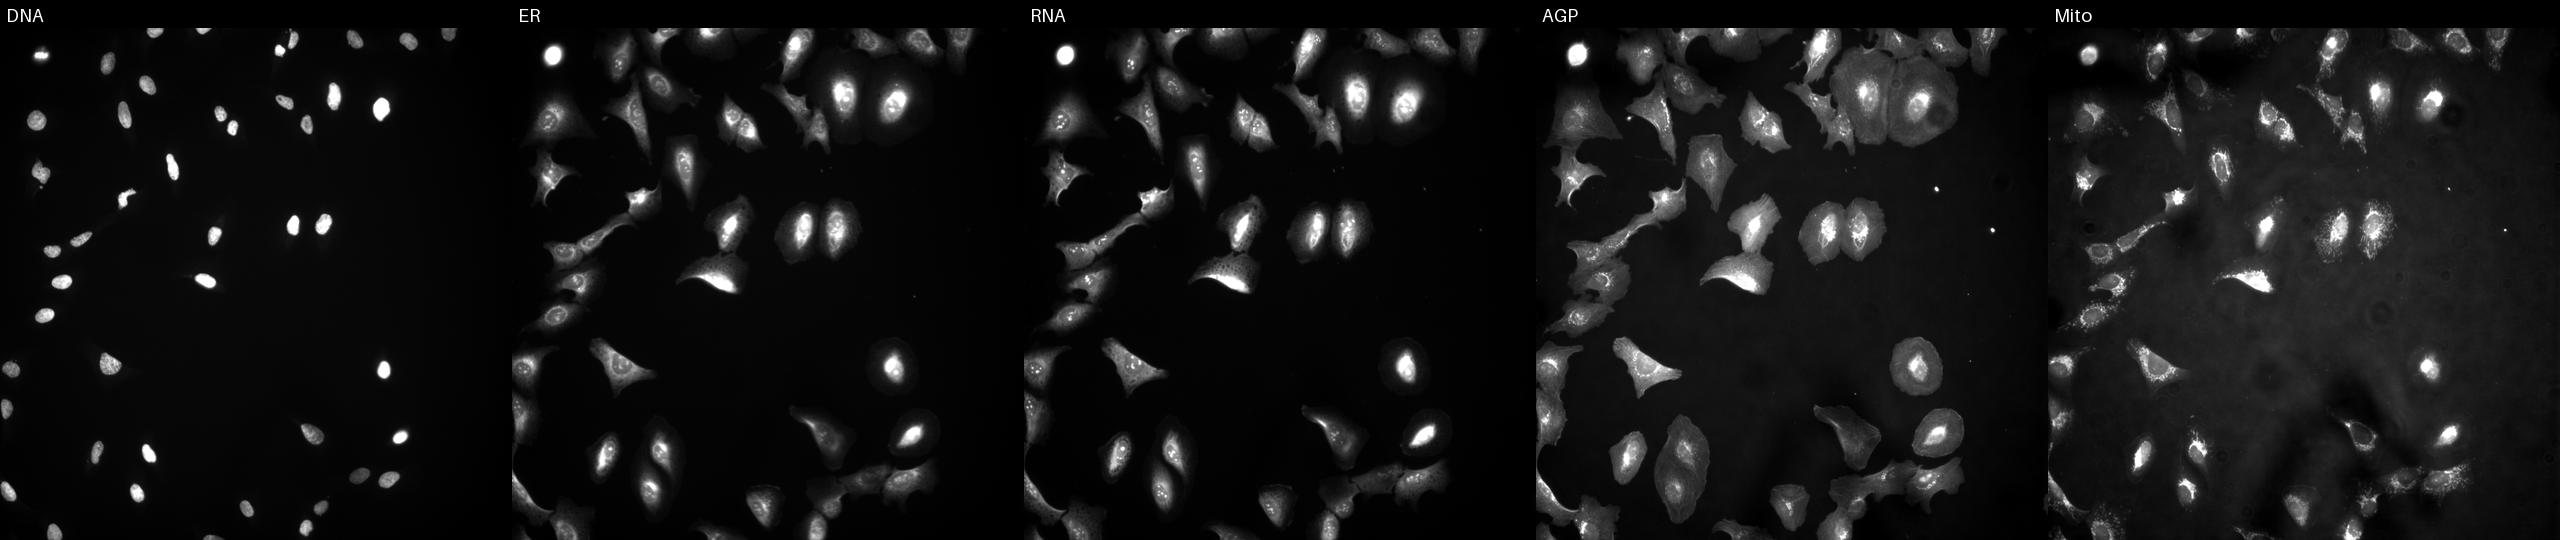
JUMP Cell Painting — ORF plate. U2OS cells with QKI overexpressed (ORF) (JUMP id JCP2022_902023). The five panels, left to right, show DNA, ER, RNA, AGP, and Mito.